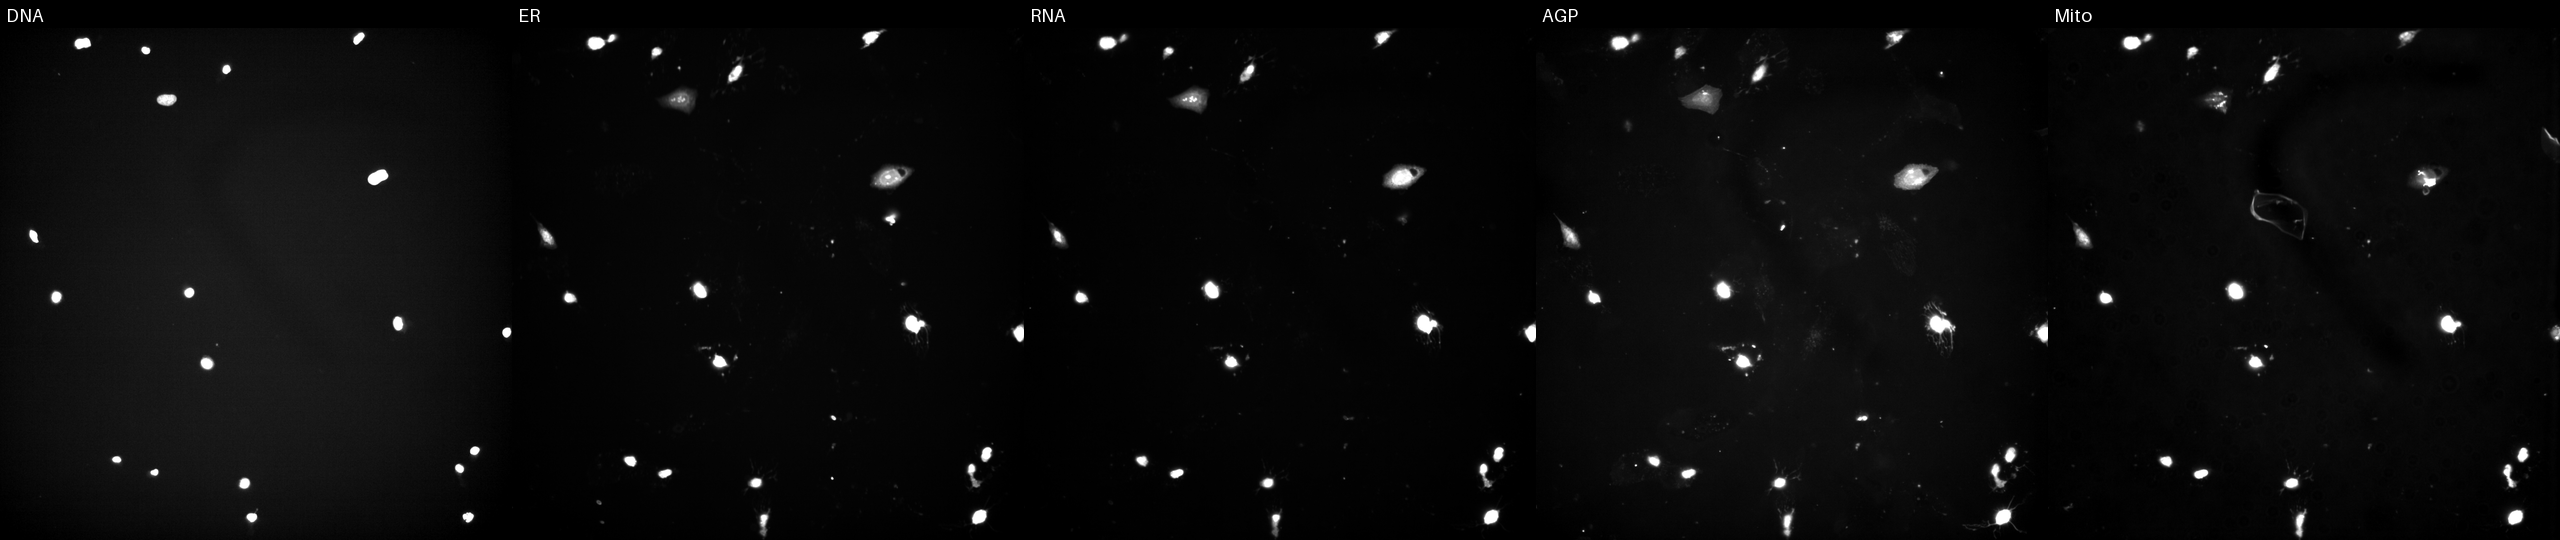
High-content fluorescence microscopy (Cell Painting). Cell line: U2OS. Perturbation: treated with a small-molecule compound [SMILES: CC(=O)C(NC(=O)c1cccc(-c2ccccc2)n1)C(O)NC(CC(C)C)B(O)O] (JUMP id JCP2022_106219). Channels (left→right): DNA, ER, RNA, AGP, and Mito. Source 3, plate JCPQC053, well K13.